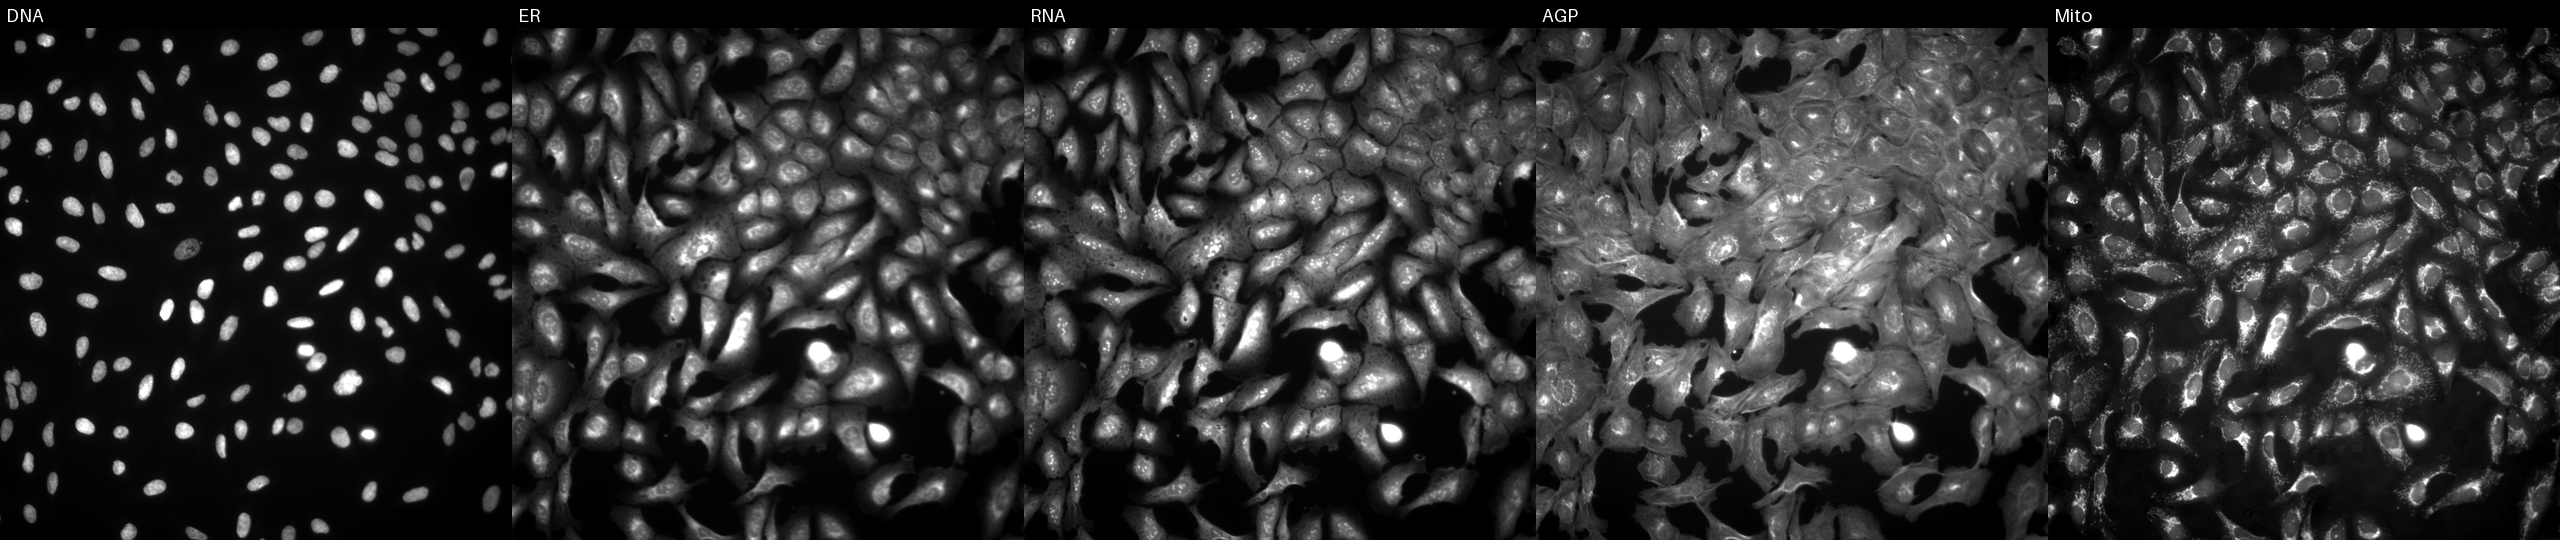
U2OS cells, Cell Painting assay, transduced with an ORF construct for PLN. From left to right: Hoechst 33342, concanavalin A, SYTO 14, phalloidin and WGA, MitoTracker. Each panel is percentile-stretched 16-bit fluorescence.